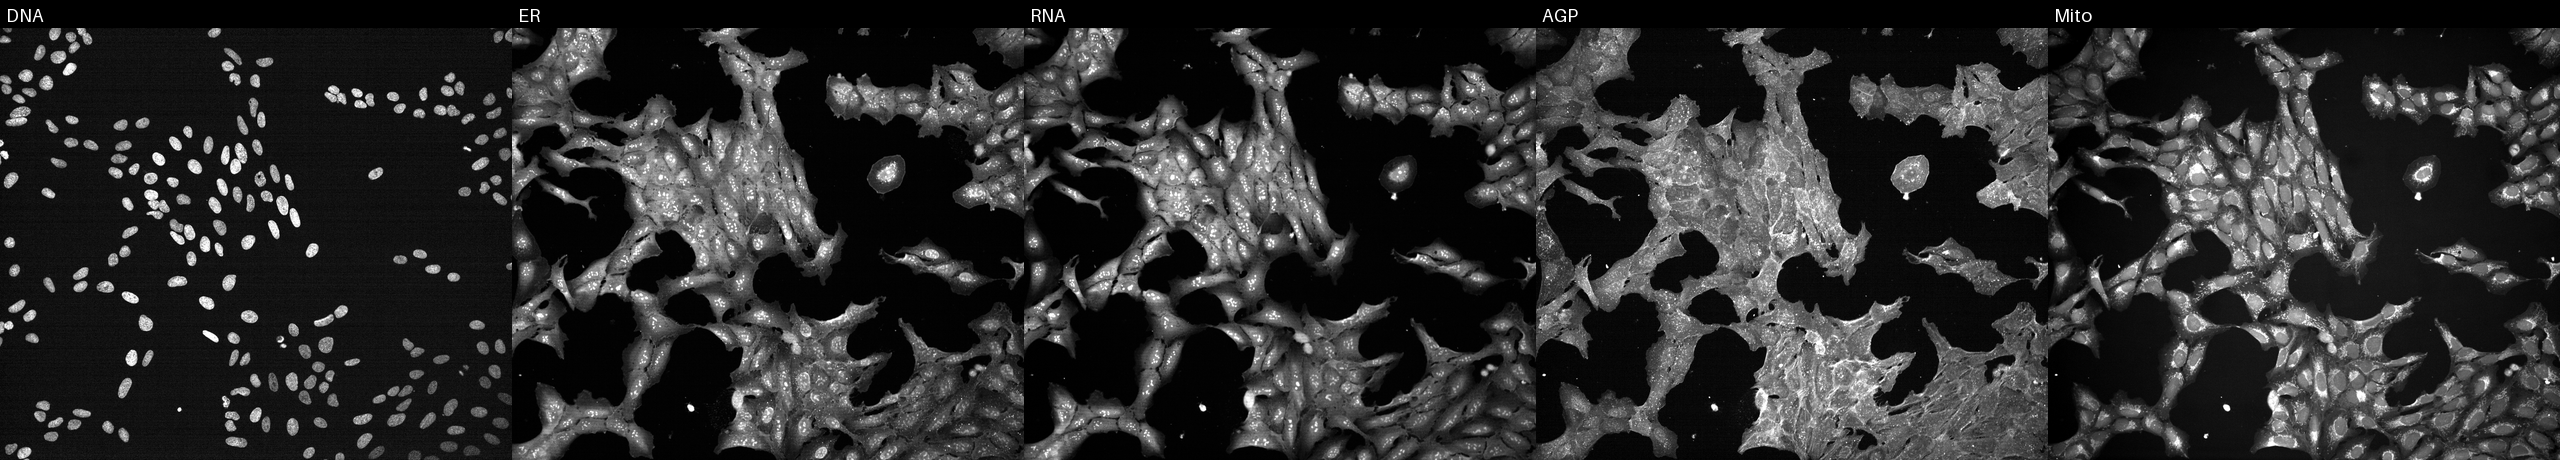
JUMP Cell Painting — TARGET2 plate. U2OS cells exposed to a small-molecule compound (InChIKey FYIBXBFDXNPBSF-UHFFFAOYSA-N) [SMILES: O=C(NNC(=O)c1ccc(CNS(=O)(=O)c2ccc(F)c(Cl)c2)cc1)c1ccccc1]. From left to right: Hoechst 33342, concanavalin A, SYTO 14, phalloidin and WGA, MitoTracker.